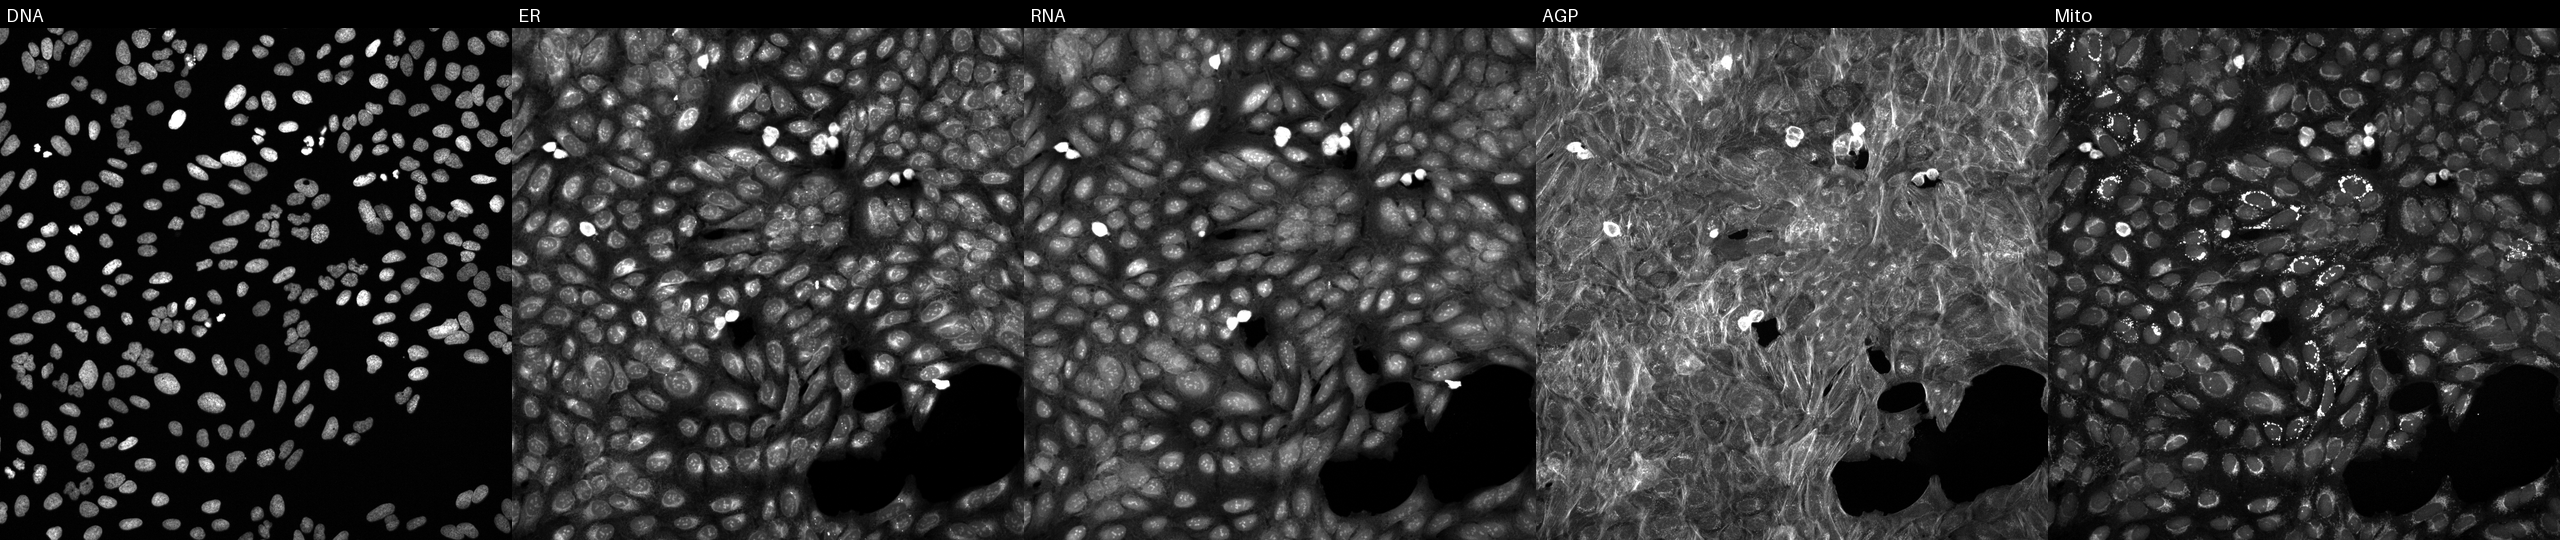
Five-channel Cell Painting image of U2OS cells treated with DMSO vehicle only (negative control) (JUMP id JCP2022_033924). Panels show, left to right, DNA (nuclei); ER (endoplasmic reticulum); RNA (nucleoli and cytoplasmic RNA); AGP (actin cytoskeleton, Golgi, and plasma membrane); Mito (mitochondria). Source 6, plate 110000294901, well D18.